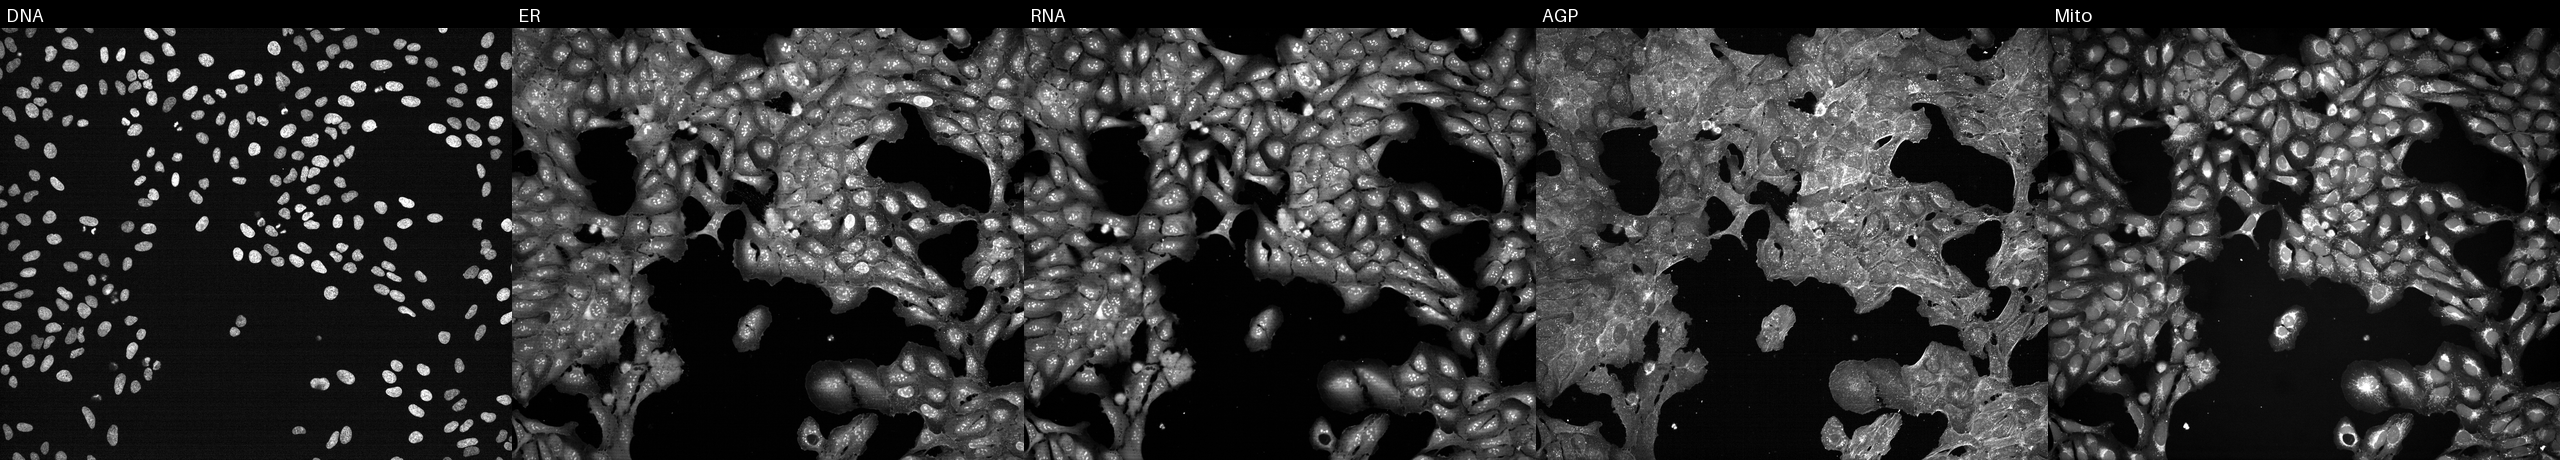
Five-channel Cell Painting image of U2OS cells exposed to a small-molecule compound (InChIKey GMROZDPZEUVIGD-UHFFFAOYSA-N) (JUMP id JCP2022_026475). Channels (left→right): DNA, ER, RNA, AGP, and Mito.